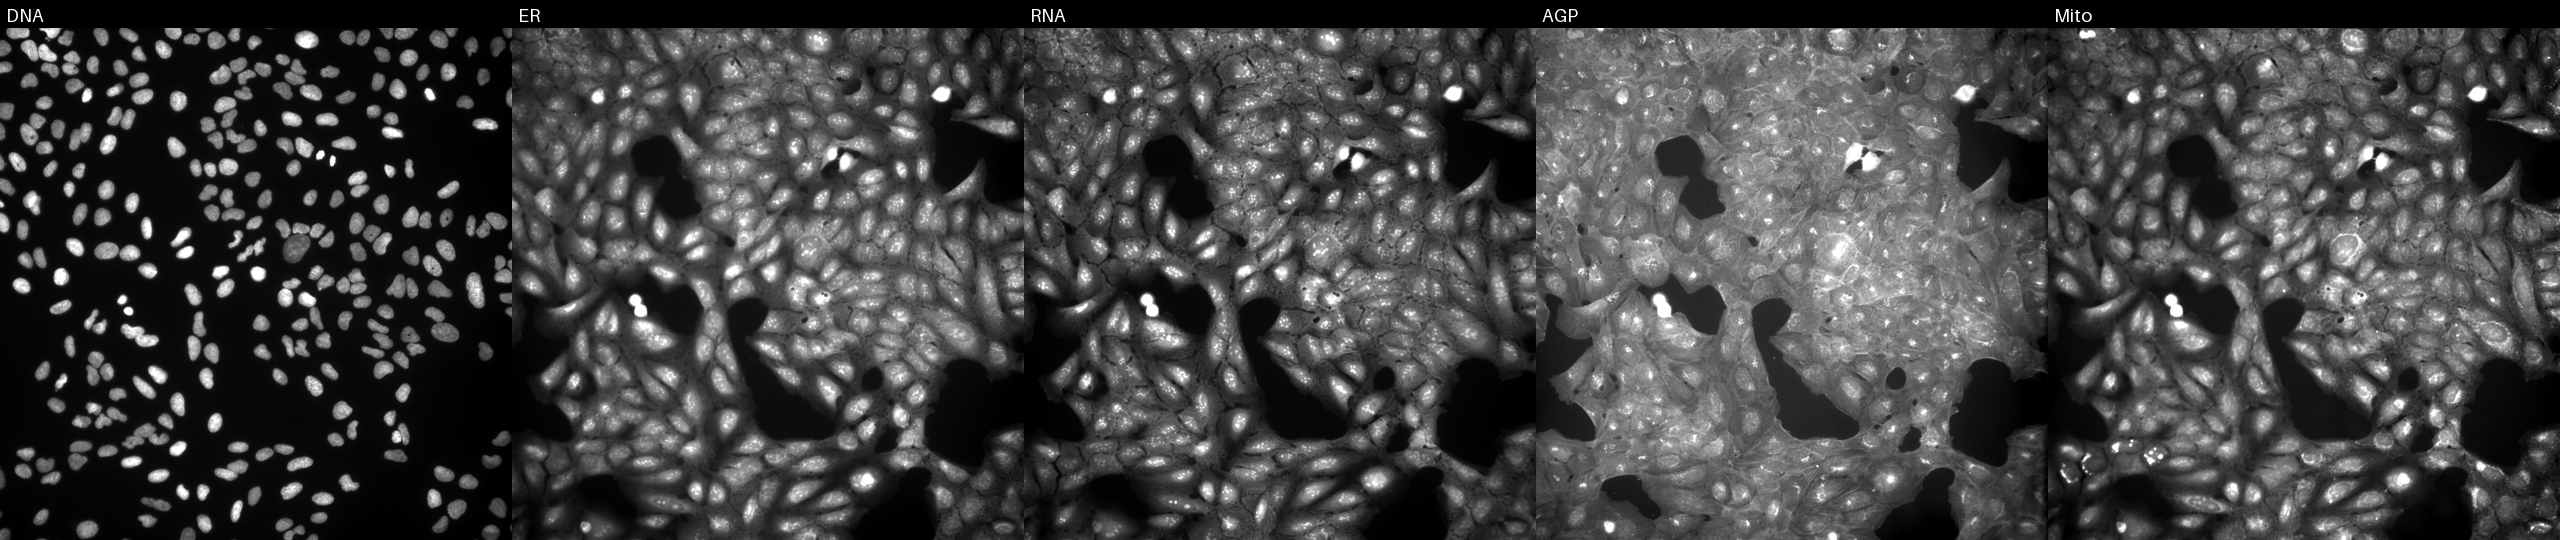
U2OS cells, Cell Painting assay, perturbed with a small-molecule compound (InChIKey MPCMIFLTVOBIJG-UHFFFAOYSA-N). The five panels, left to right, show DNA (nuclei); ER (endoplasmic reticulum); RNA (nucleoli and cytoplasmic RNA); AGP (actin cytoskeleton, Golgi, and plasma membrane); Mito (mitochondria). Each panel is percentile-stretched 16-bit fluorescence. Source 9, plate GR00003381, well G40.